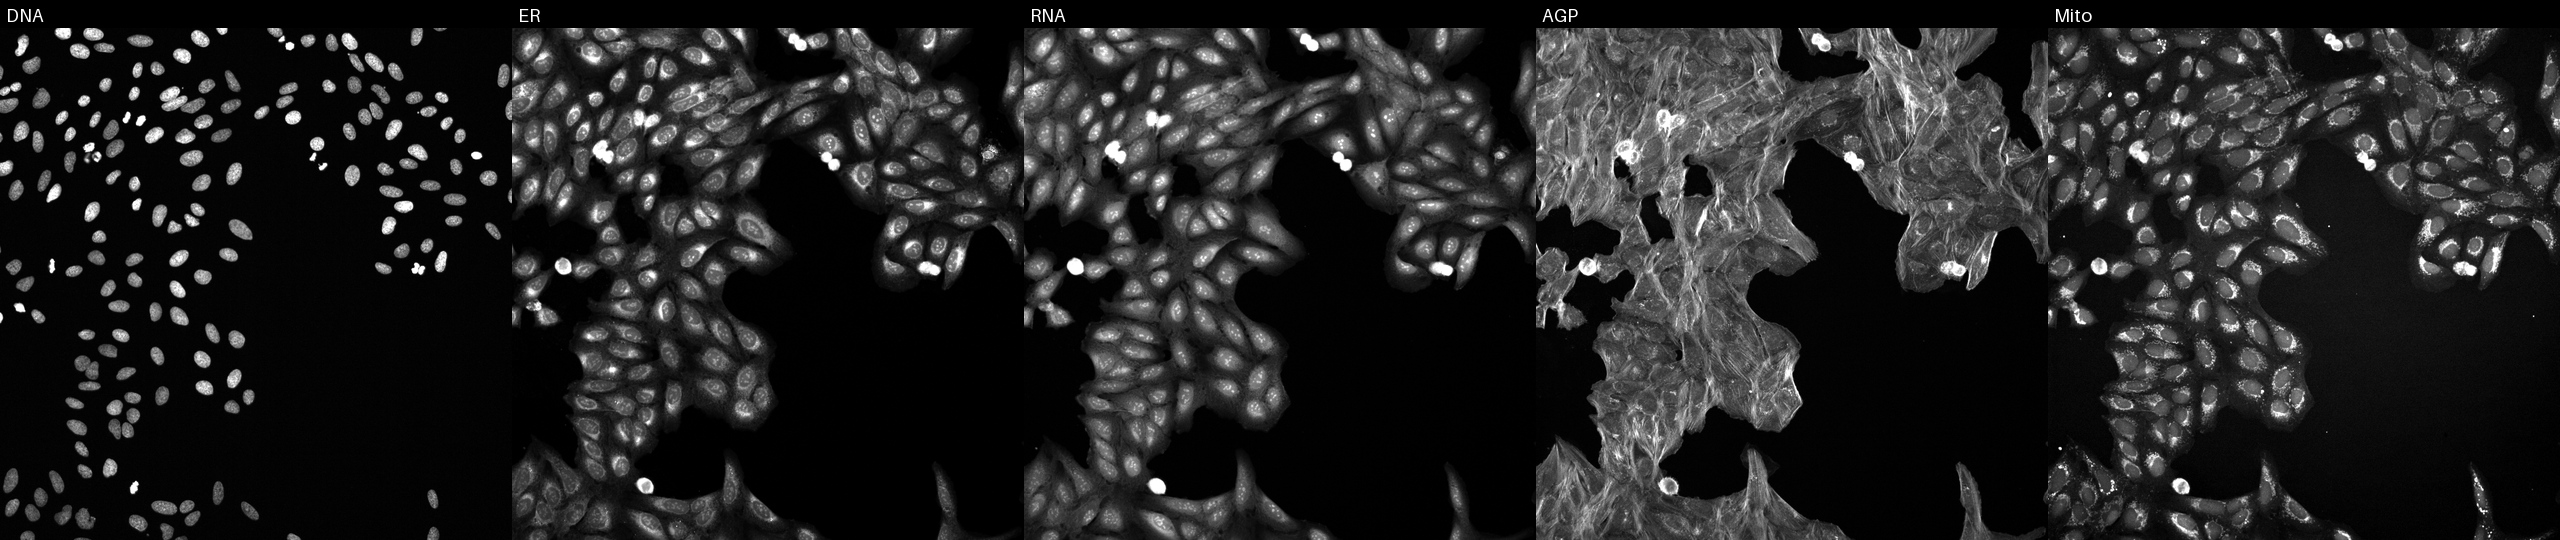
Five-channel Cell Painting image of U2OS cells exposed to a small-molecule compound (InChIKey CDJNNOJINJAXPV-UHFFFAOYSA-N). From left to right: DNA, ER, RNA, AGP, and Mito. Source 6, plate 110000293093, well B17.